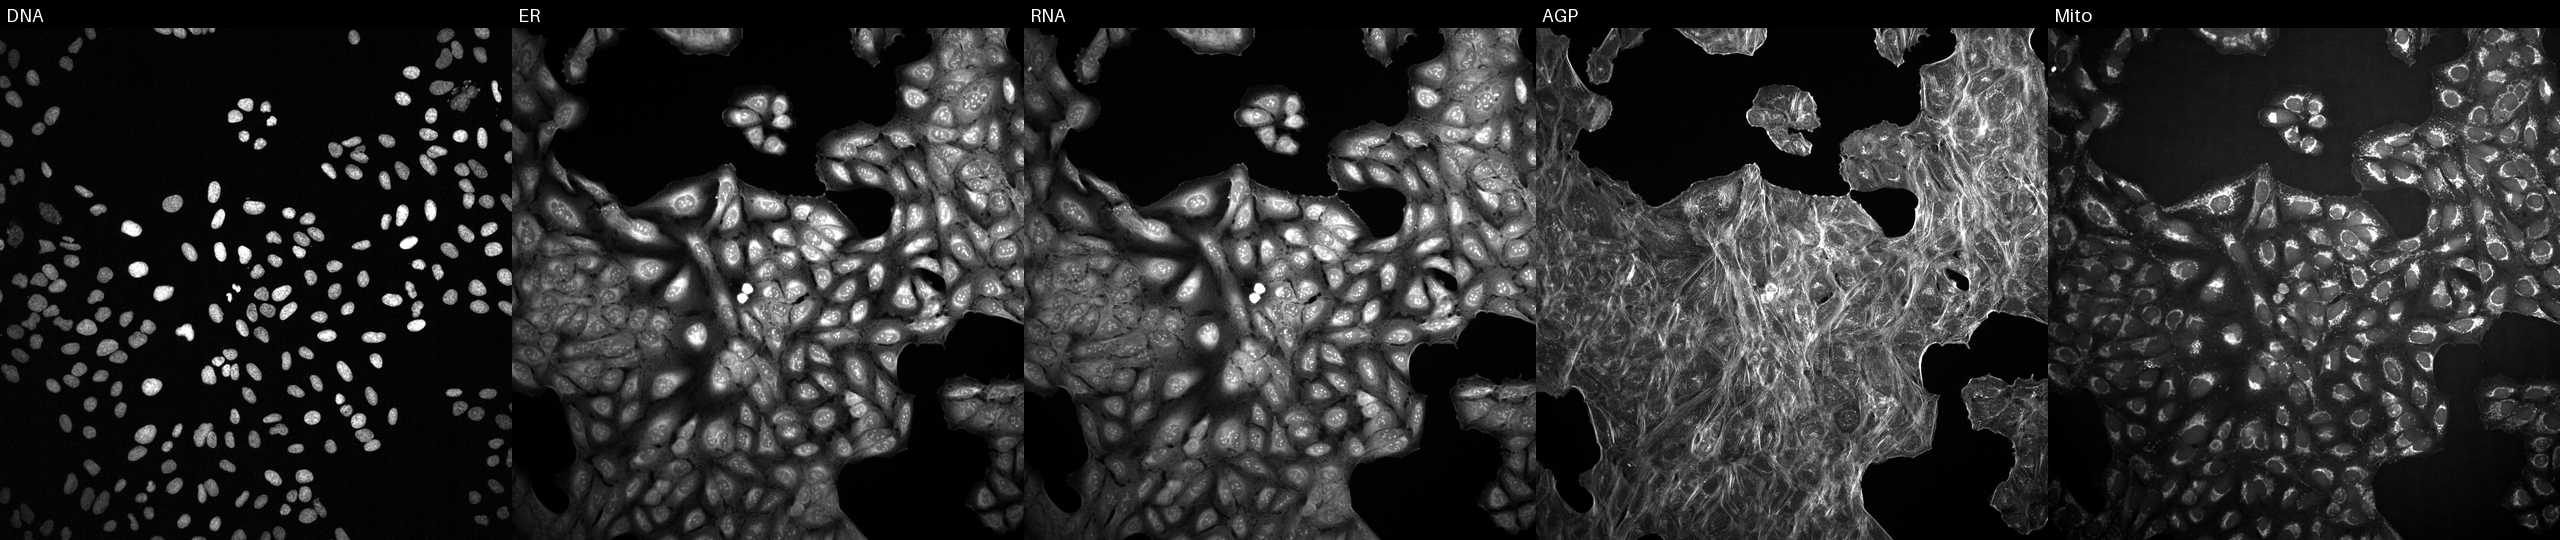
Five-channel Cell Painting image of U2OS cells treated with DMSO vehicle only (negative control). From left to right: Hoechst 33342, concanavalin A, SYTO 14, phalloidin and WGA, MitoTracker.